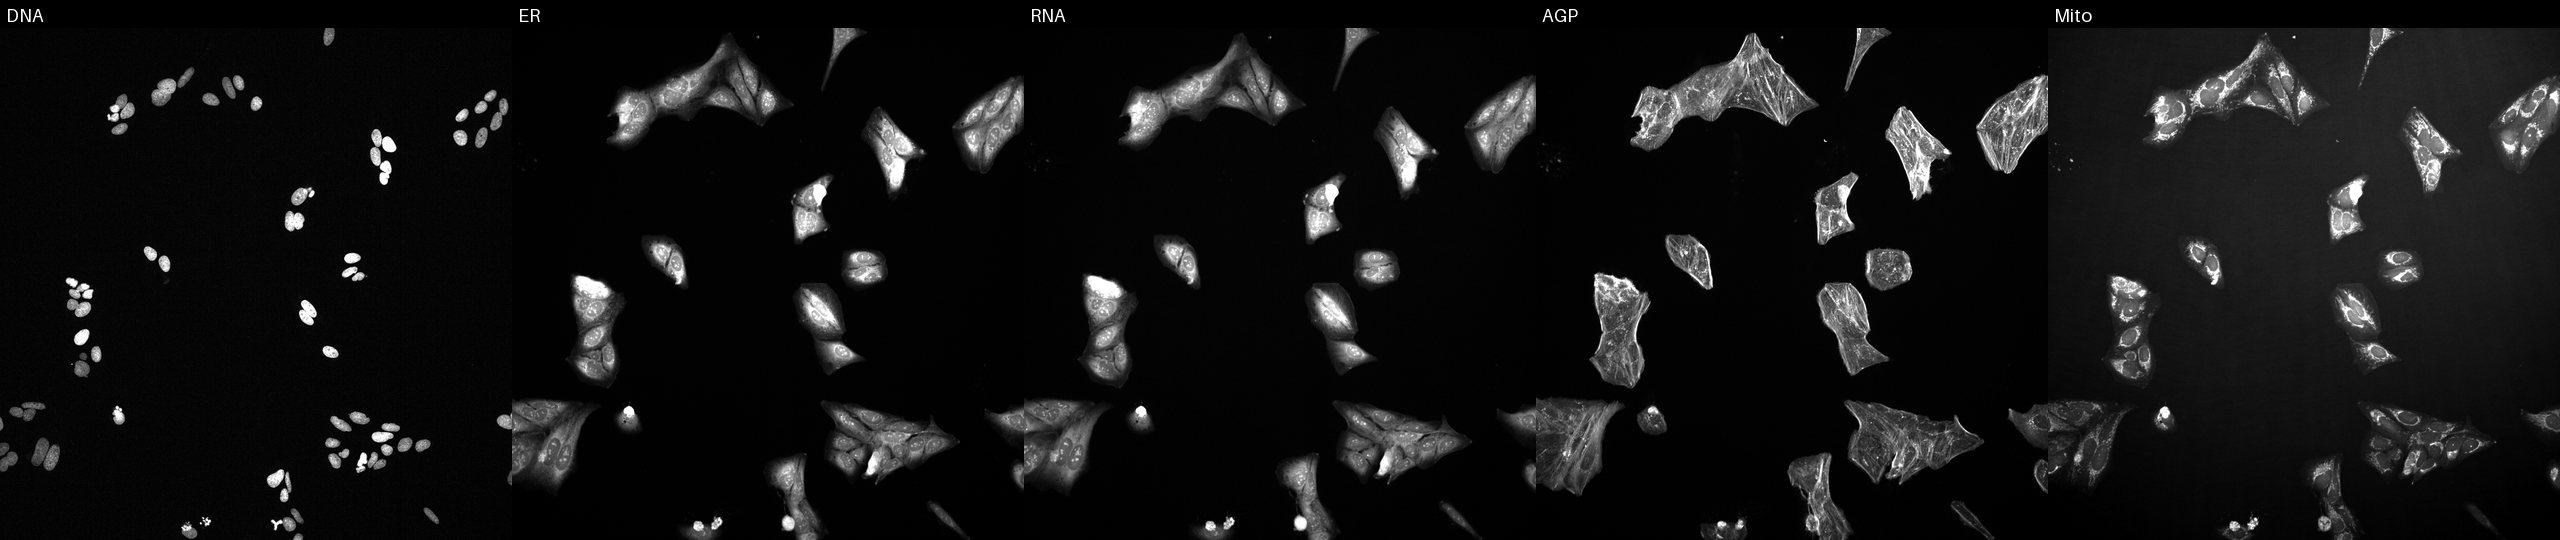
Five-channel Cell Painting image of U2OS cells exposed to a small-molecule compound (InChIKey ZWVZORIKUNOTCS-UHFFFAOYSA-N). From left to right: DNA, ER, RNA, AGP, and Mito.